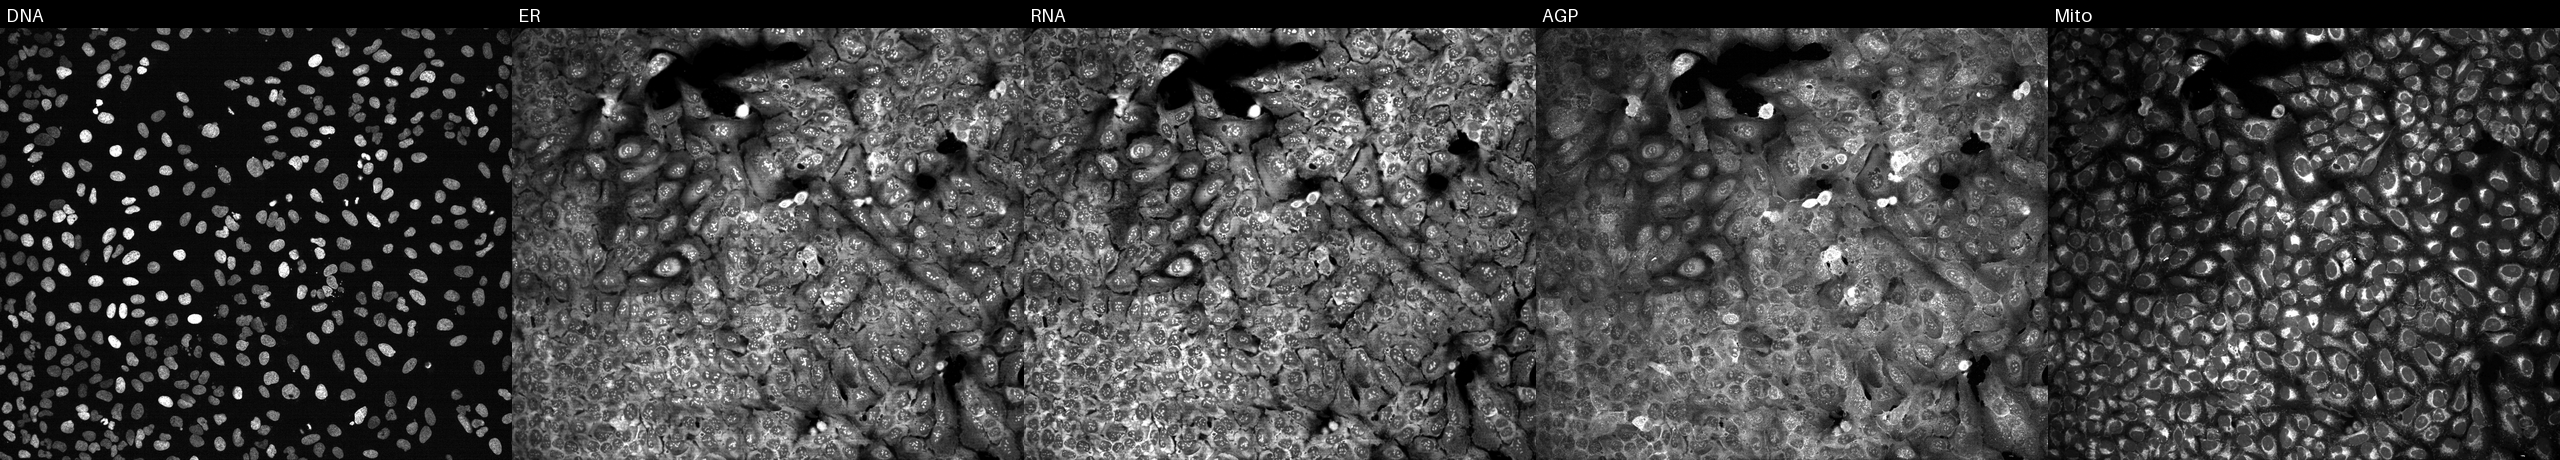
This image strip shows the five Cell Painting channels for a single field of U2OS cells with SEPT11 knocked out by CRISPR. Panels show, left to right, DNA (nuclei); ER (endoplasmic reticulum); RNA (nucleoli and cytoplasmic RNA); AGP (actin cytoskeleton, Golgi, and plasma membrane); Mito (mitochondria). Source 13, plate CP-CC9-R4-03, well G22.